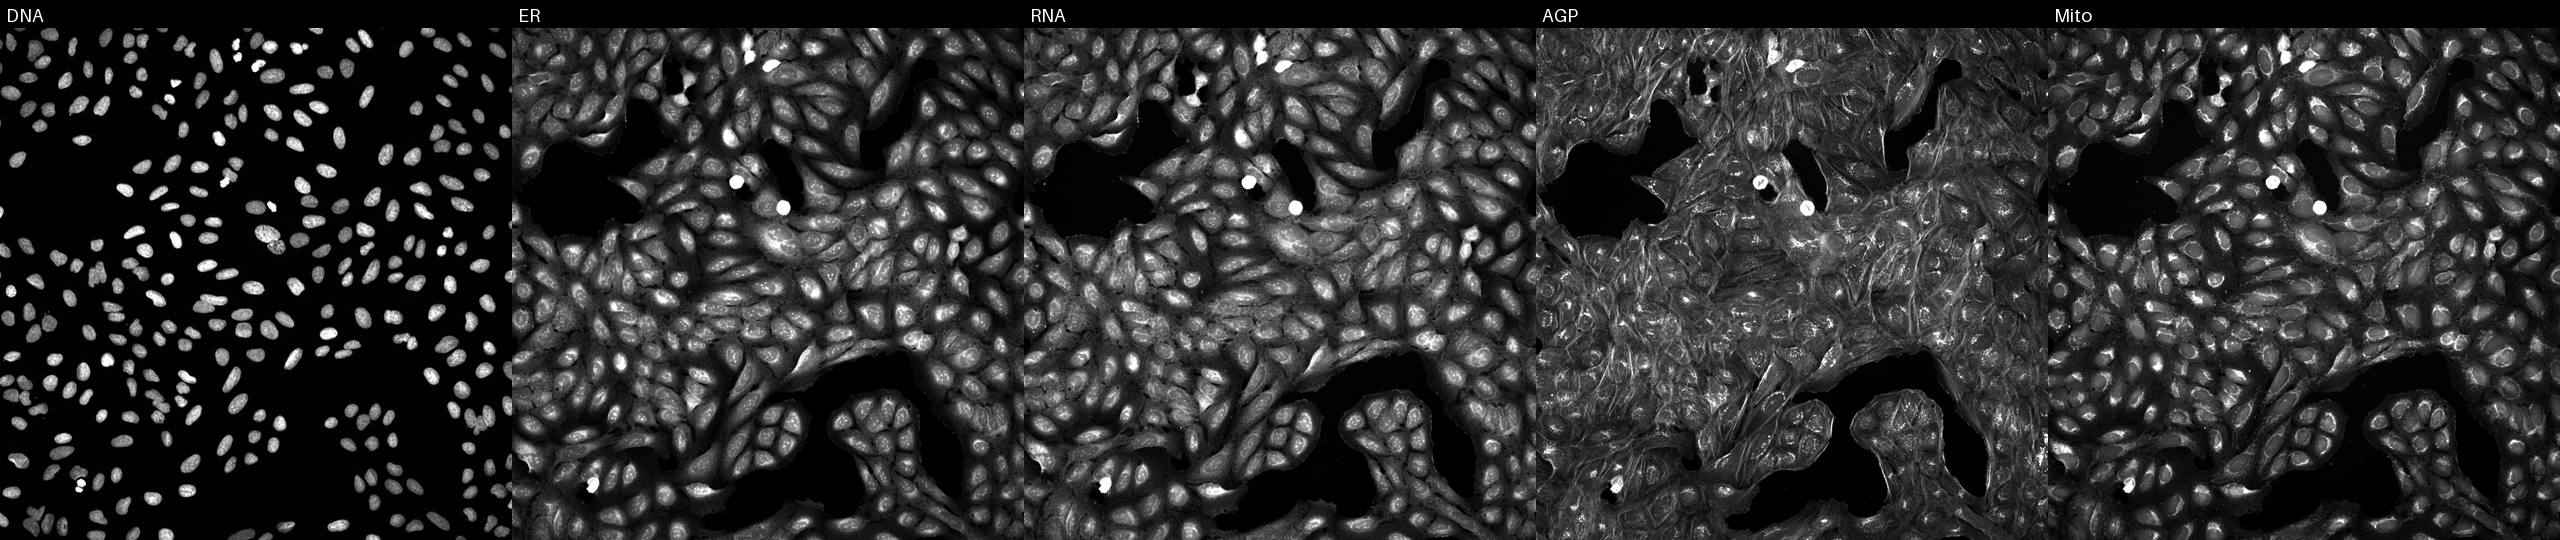
High-content fluorescence microscopy (Cell Painting). Cell line: U2OS. Perturbation: perturbed with a small-molecule compound. Channels (left→right): DNA (nuclei); ER (endoplasmic reticulum); RNA (nucleoli and cytoplasmic RNA); AGP (actin cytoskeleton, Golgi, and plasma membrane); Mito (mitochondria). Source 5, plate APTJUM105, well E16.